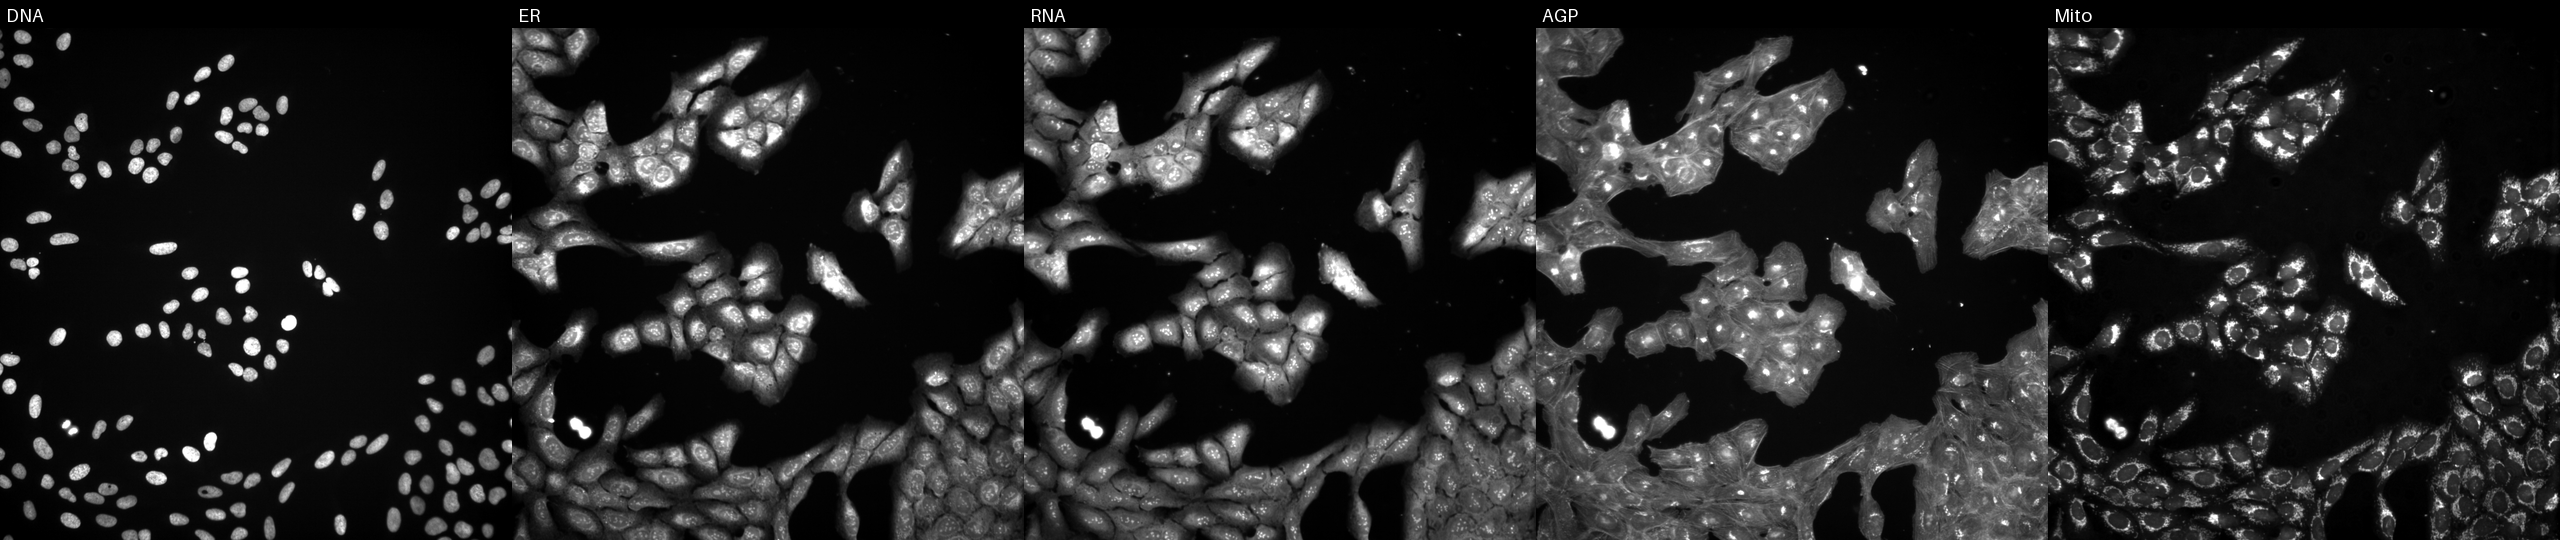
This image strip shows the five Cell Painting channels for a single field of U2OS cells perturbed with a small-molecule compound (InChIKey JTKIIKWCHGUKFH-UHFFFAOYSA-N). The five panels, left to right, show DNA, ER, RNA, AGP, and Mito. Source 3, plate BR5867a3, well H06.